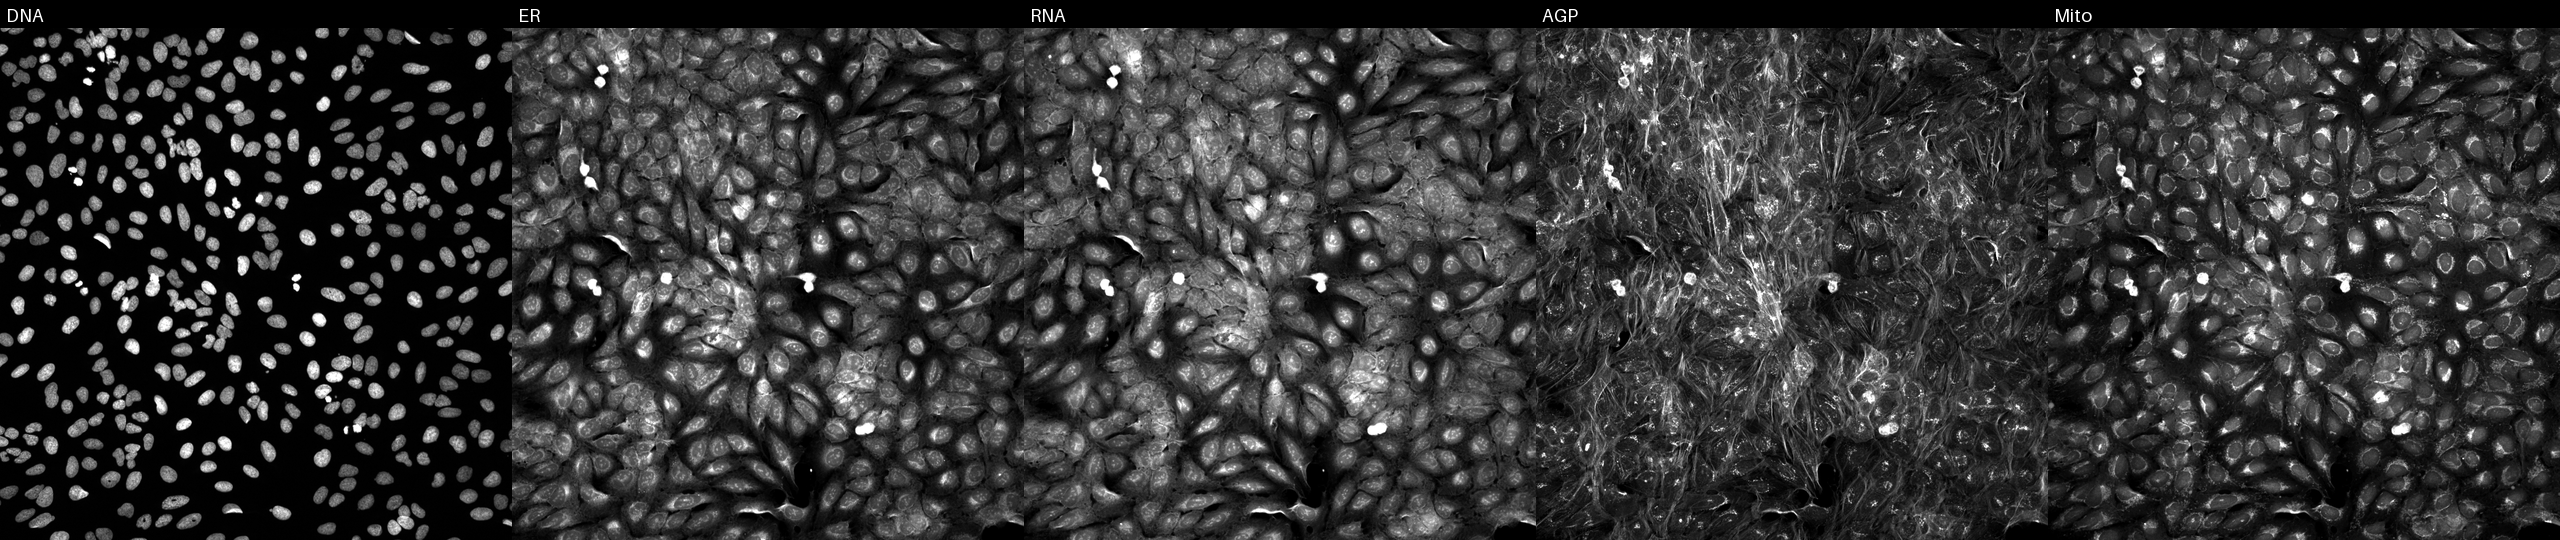
This image strip shows the five Cell Painting channels for a single field of U2OS cells treated with a small-molecule compound (InChIKey HSUGRBWQSSZJOP-UHFFFAOYSA-N). Channels (left→right): DNA, ER, RNA, AGP, and Mito.